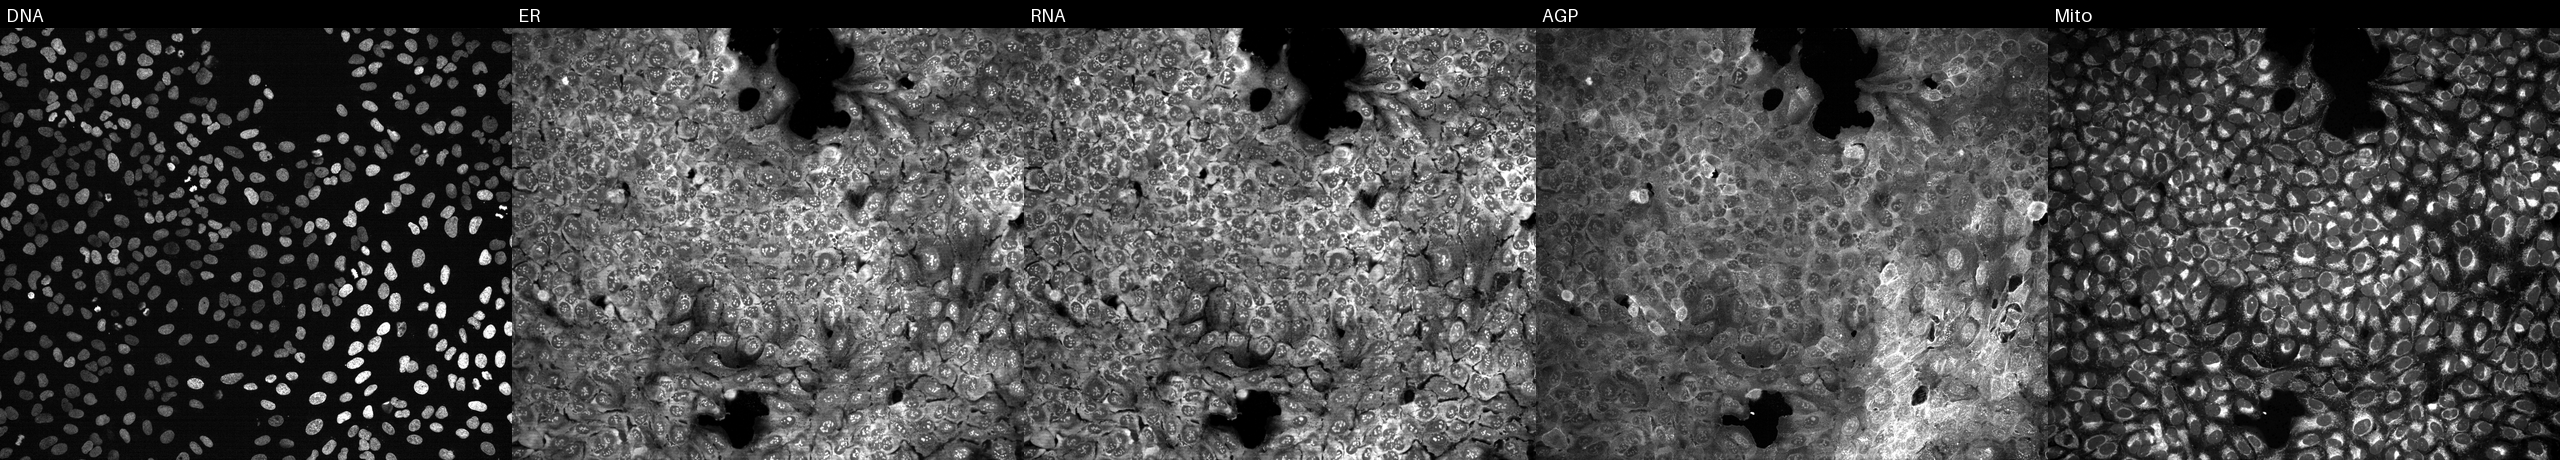
From left to right: Hoechst 33342, concanavalin A, SYTO 14, phalloidin and WGA, MitoTracker. U2OS osteosarcoma cells with PHYH knocked out by CRISPR (JUMP id JCP2022_805124). Cell Painting assay, JUMP-CP dataset. Source 13, plate CP-CC9-R4-03, well B08.